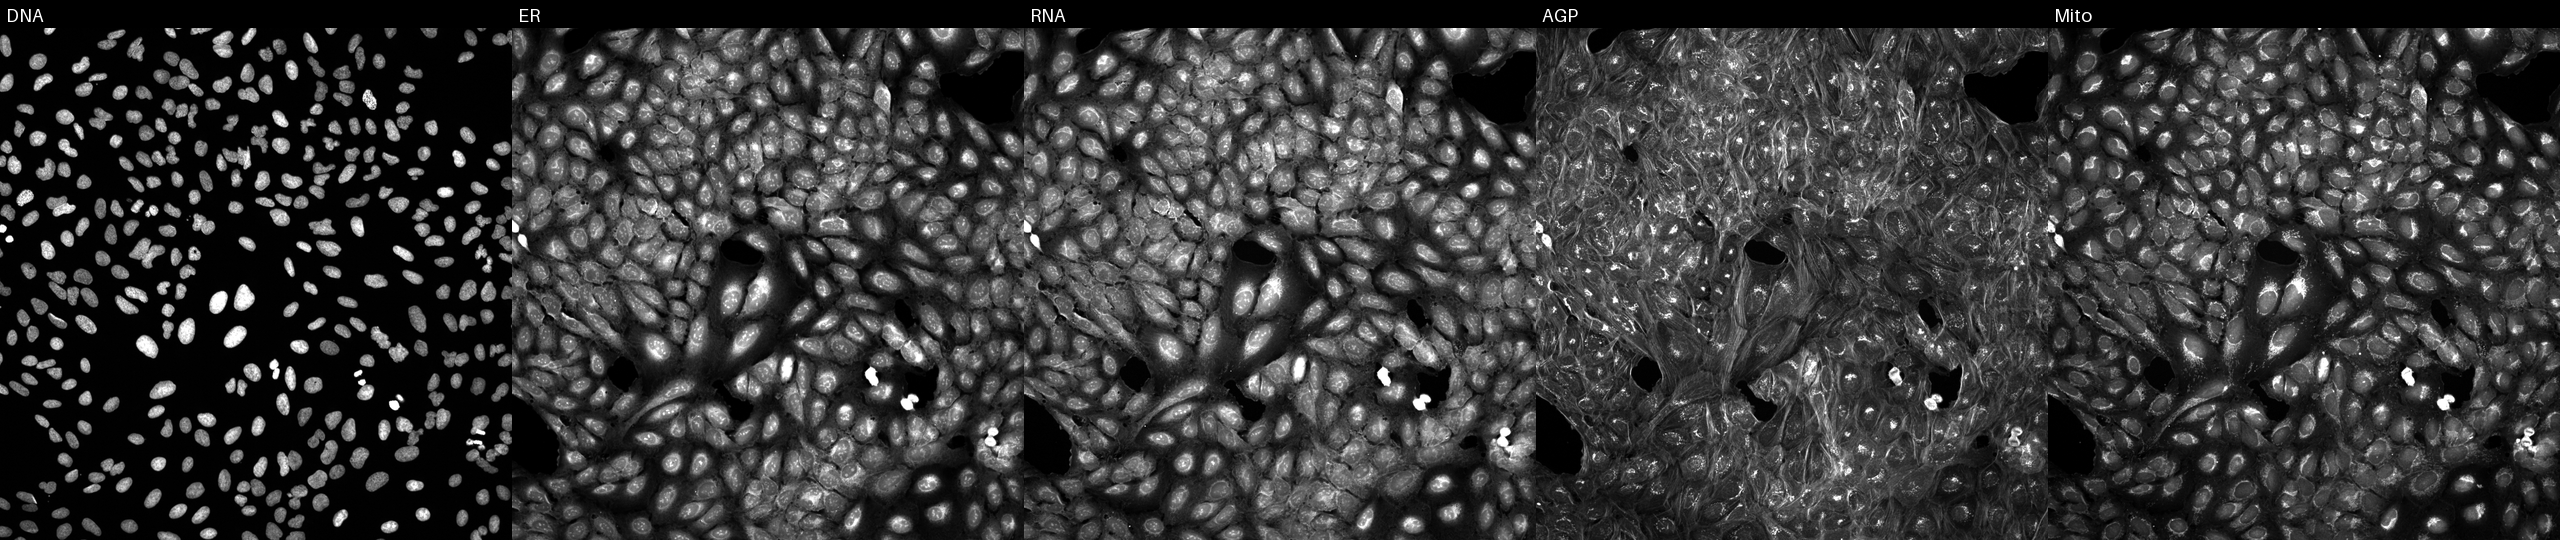
High-content fluorescence microscopy (Cell Painting). Cell line: U2OS. Perturbation: exposed to a small-molecule compound (InChIKey GZRYFPMIVXYOEI-UHFFFAOYSA-N) (JUMP id JCP2022_028773). Panels show, left to right, DNA, ER, RNA, AGP, and Mito.